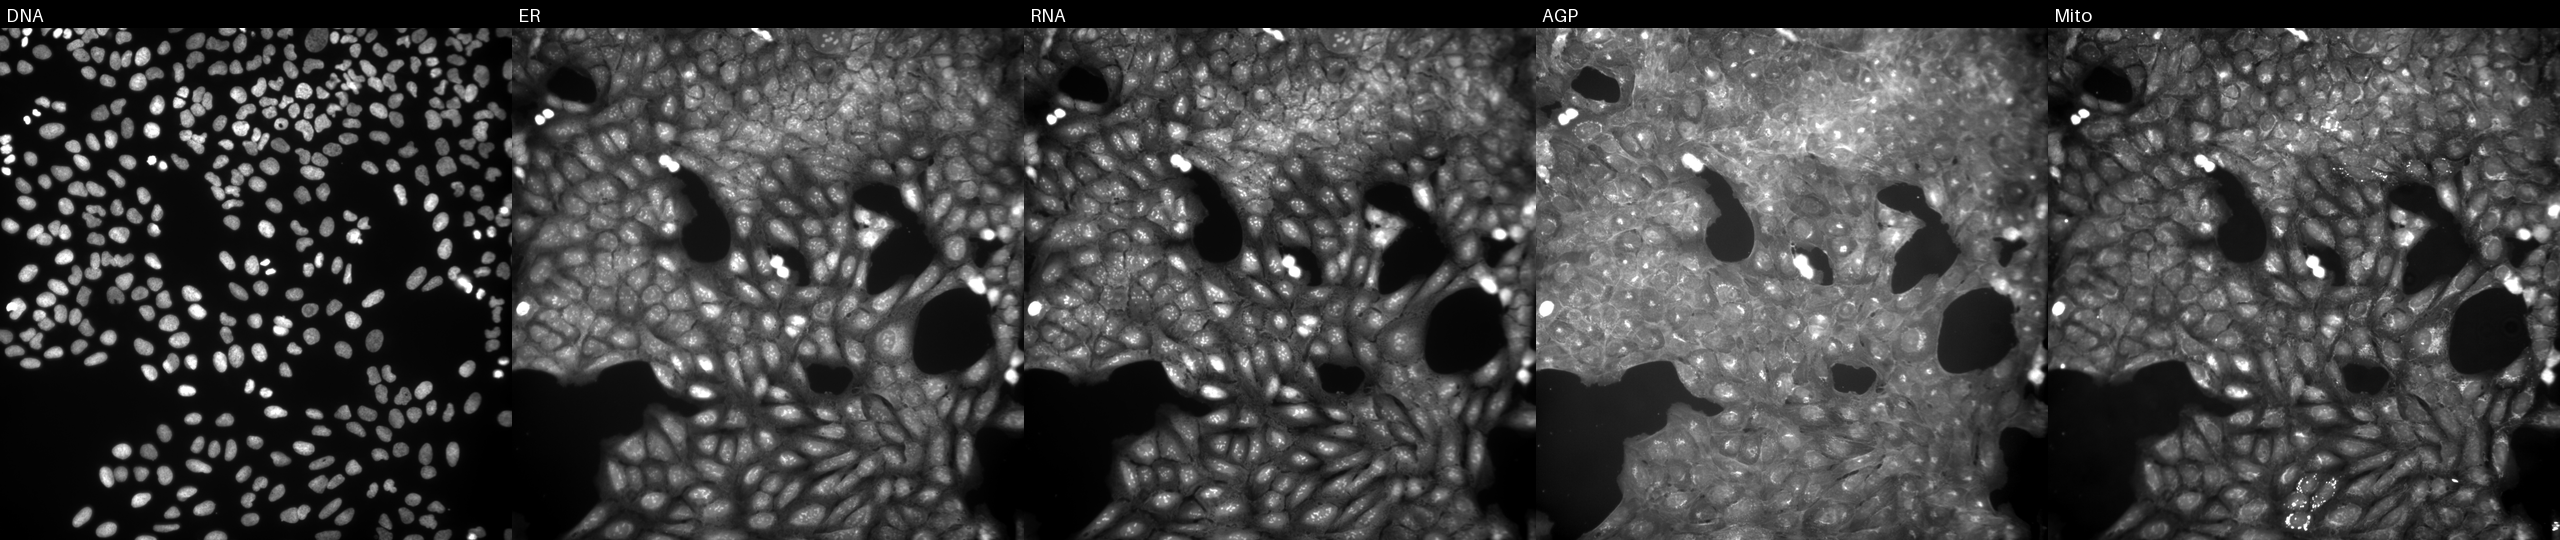
Panels show, left to right, Hoechst 33342, concanavalin A, SYTO 14, phalloidin and WGA, MitoTracker. U2OS osteosarcoma cells exposed to a small-molecule compound (InChIKey FLIMLUJSIMFQMX-UHFFFAOYSA-N) (JUMP id JCP2022_021377). Cell Painting assay, JUMP-CP dataset.